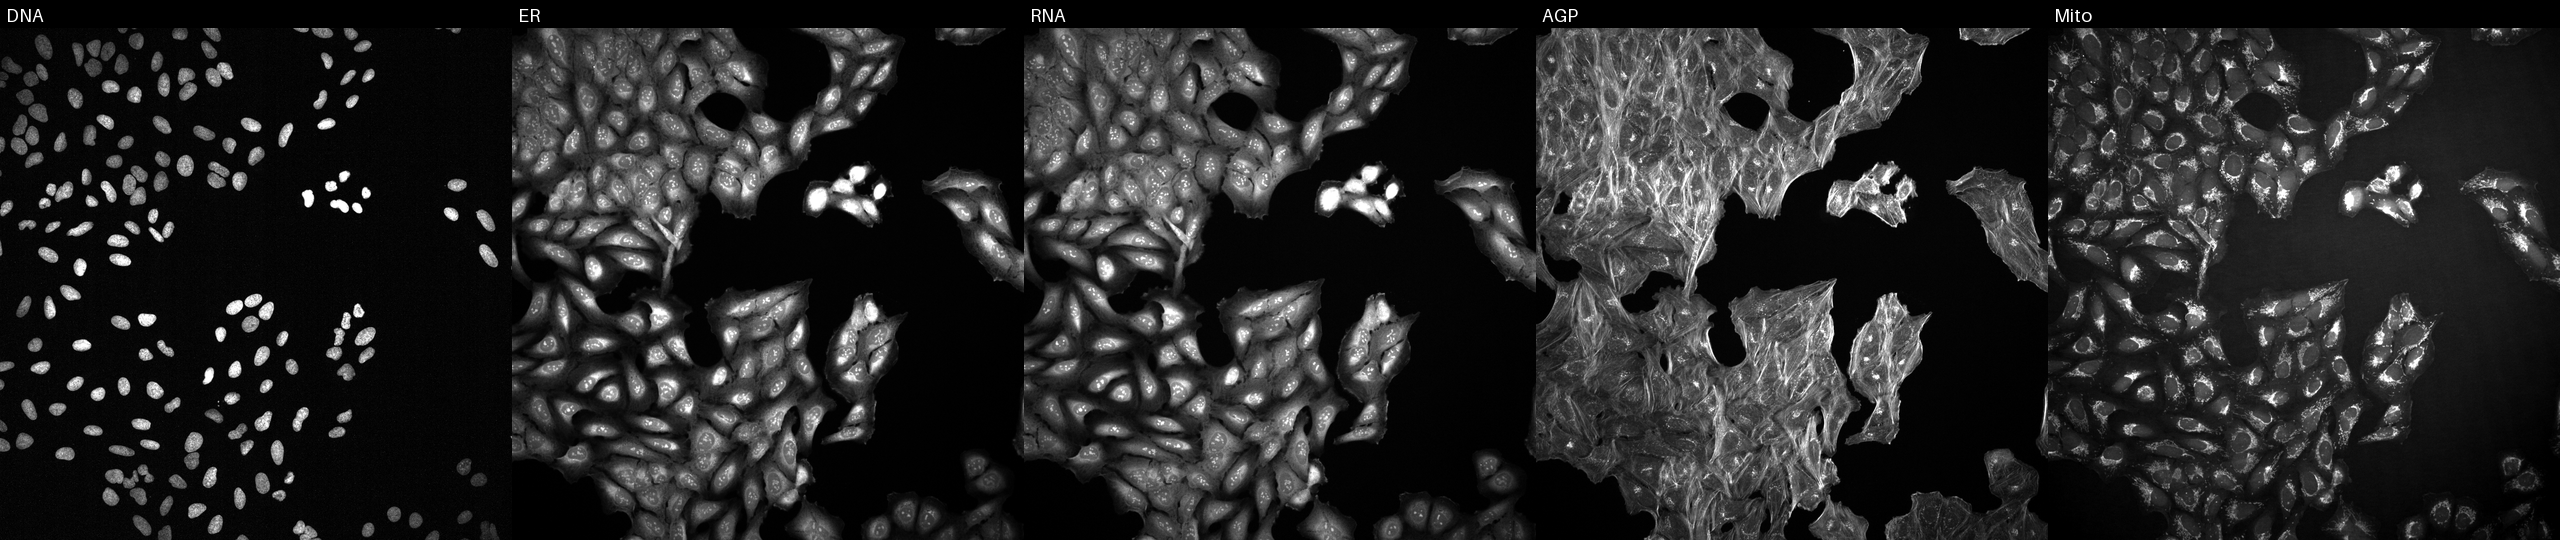
Five-channel Cell Painting image of U2OS cells exposed to a small-molecule compound. Channels (left→right): Hoechst 33342, concanavalin A, SYTO 14, phalloidin and WGA, MitoTracker.